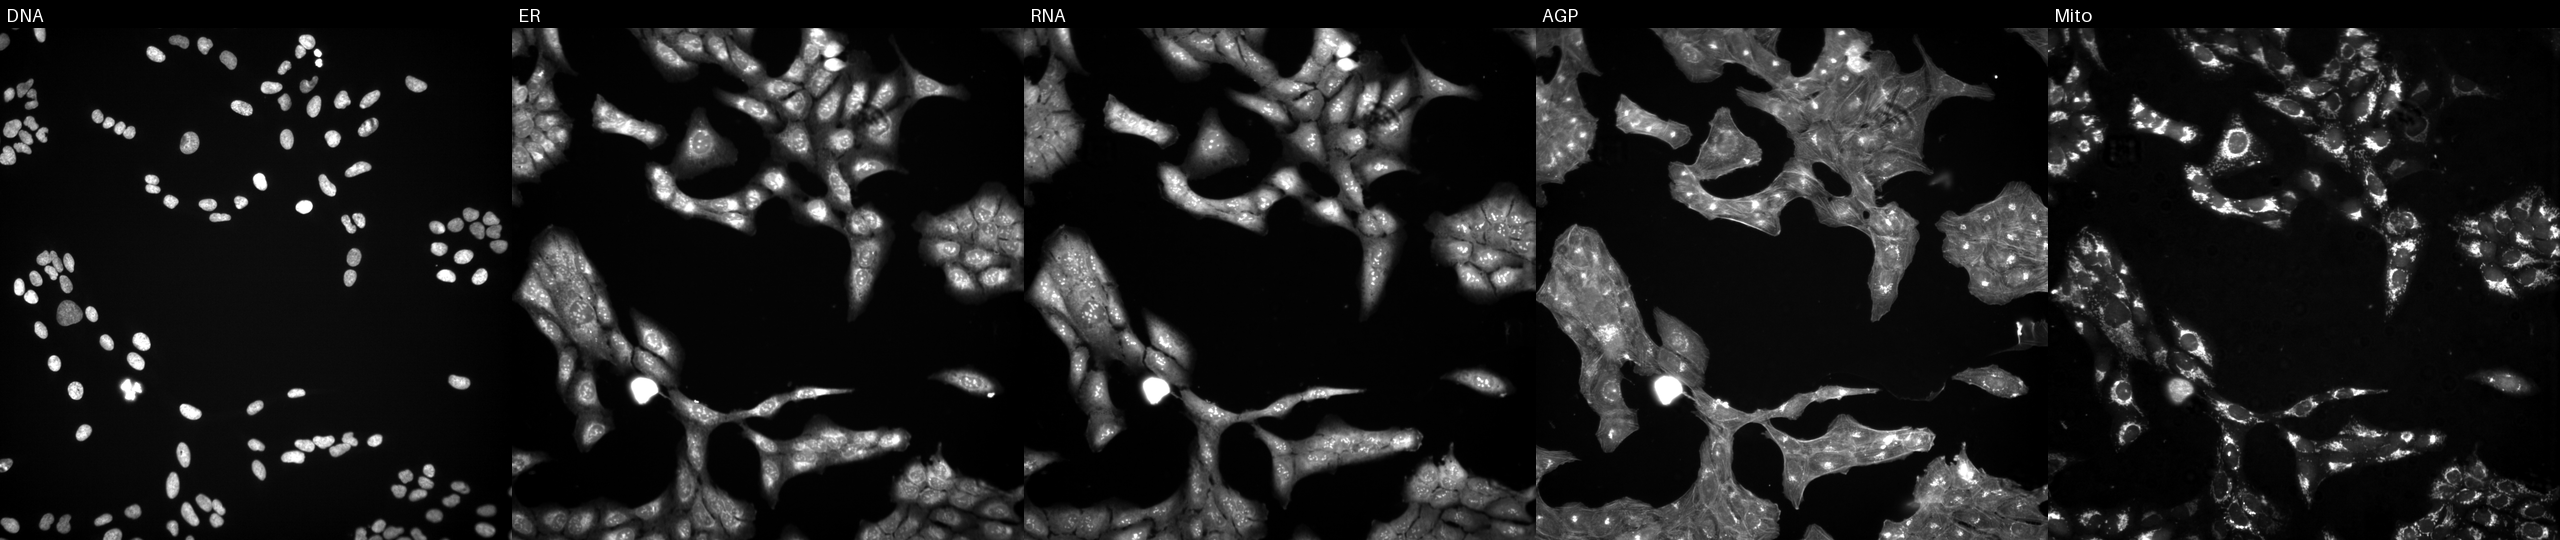
Five-channel Cell Painting image of U2OS cells exposed to a small-molecule compound [SMILES: COc1ccccc1S(=O)(=O)Nc1ccc2c(c1)CN(C)C(=O)N2]. The five panels, left to right, show Hoechst 33342, concanavalin A, SYTO 14, phalloidin and WGA, MitoTracker.